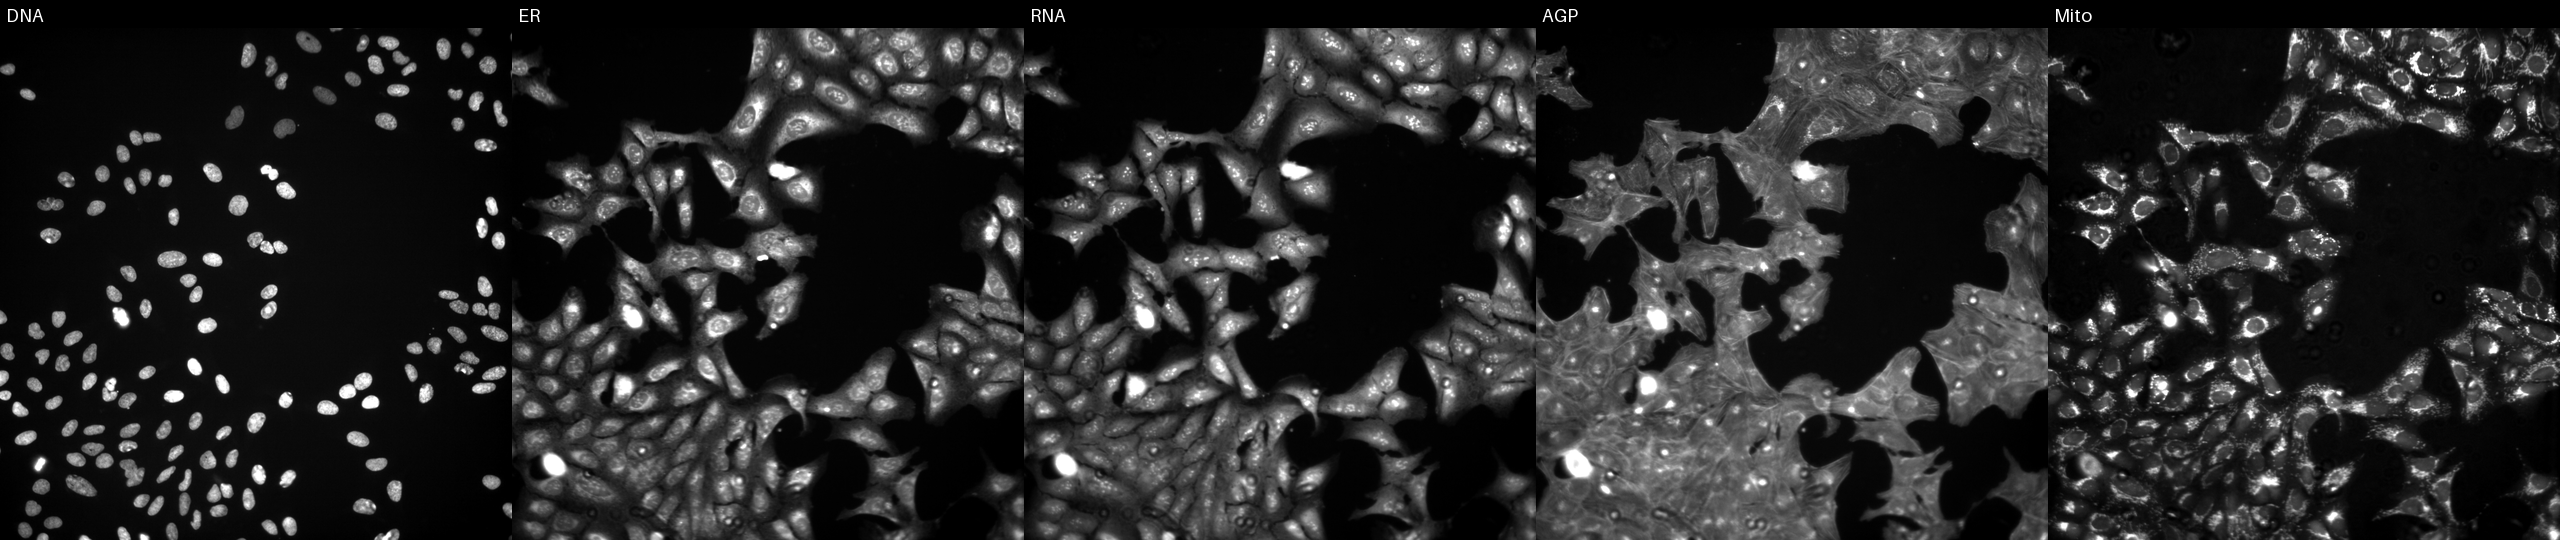
Five-channel Cell Painting image of U2OS cells treated with a small-molecule compound (InChIKey FERIUCNNQQJTOY-UHFFFAOYSA-N) [SMILES: CCCC(=O)O] (JUMP id JCP2022_020163). Panels show, left to right, DNA, ER, RNA, AGP, and Mito. Source 3, plate JCPQC051, well A16.